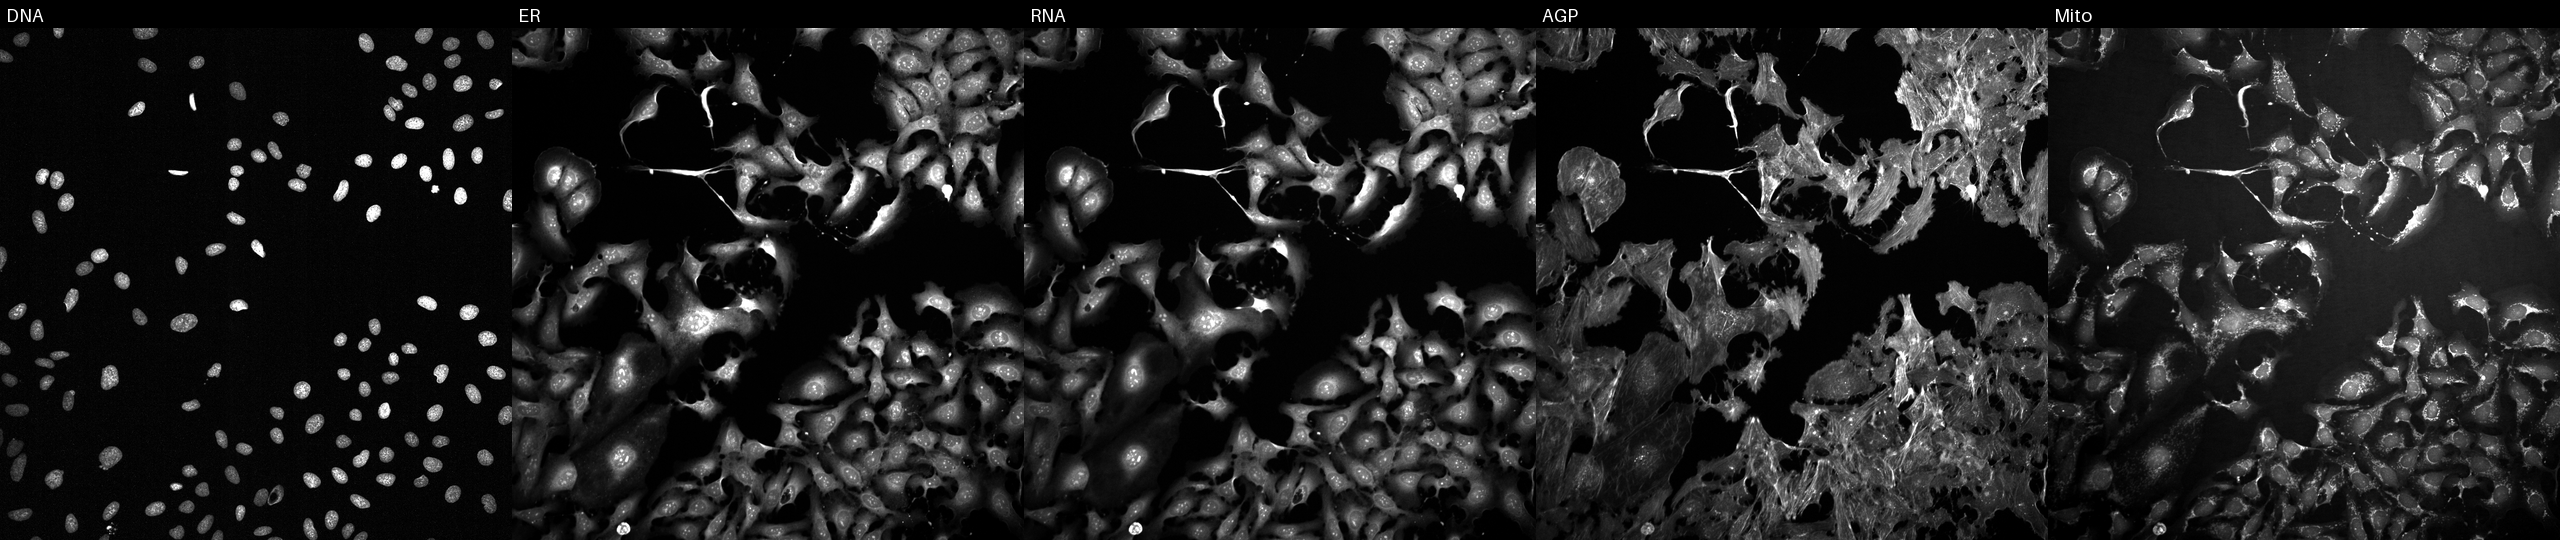
U2OS cells, Cell Painting assay, treated with FK-866 (positive-control compound) (JUMP id JCP2022_046054). From left to right: DNA, ER, RNA, AGP, and Mito. Each panel is percentile-stretched 16-bit fluorescence.